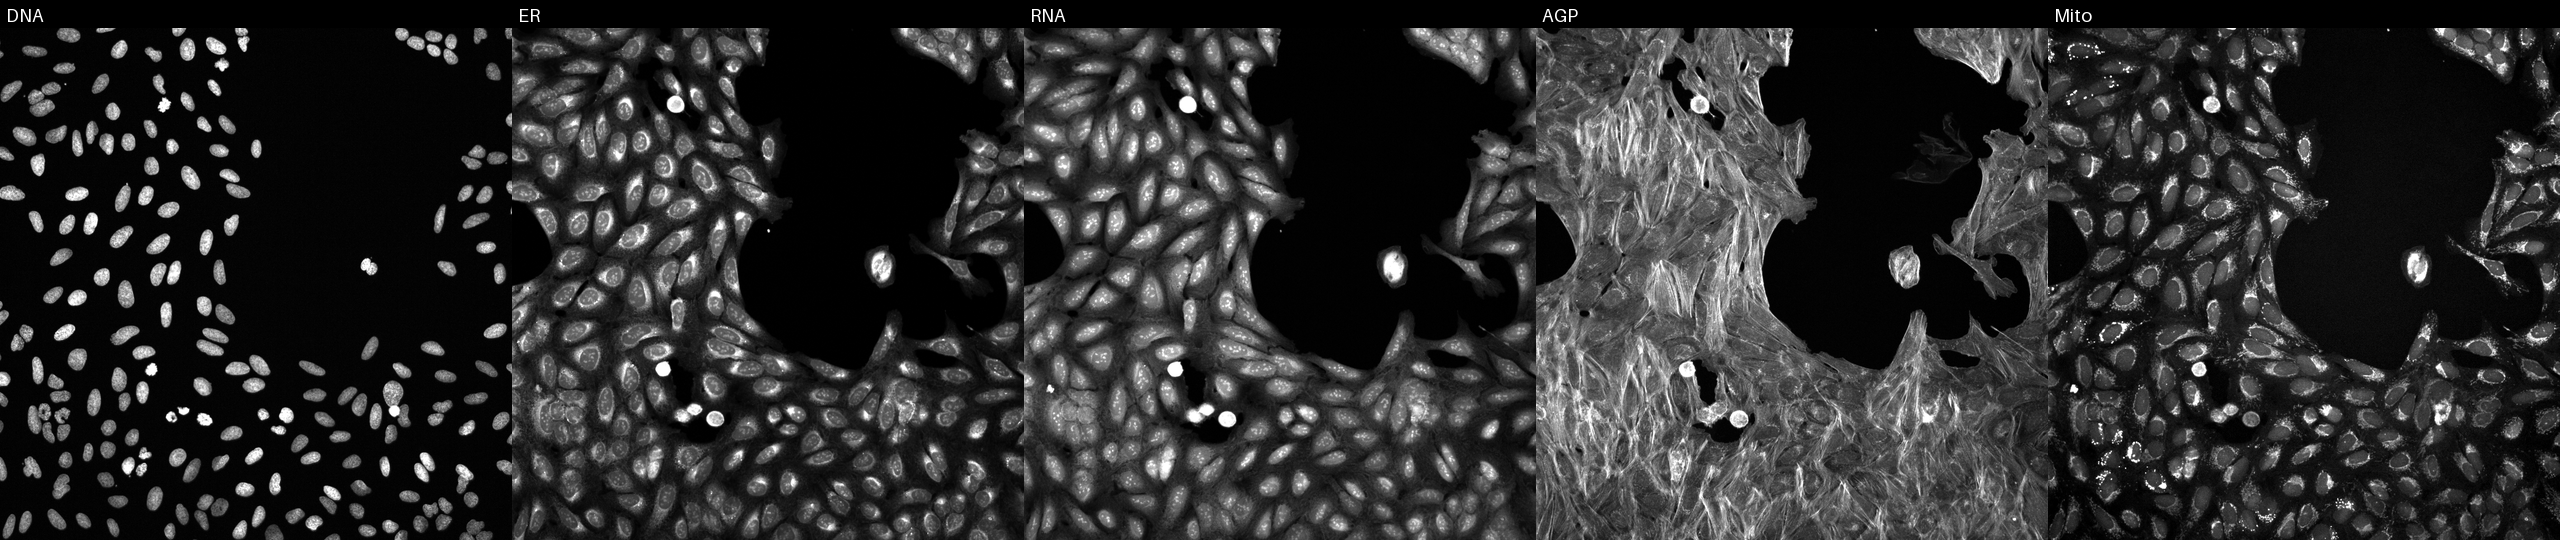
U2OS cells, Cell Painting assay, treated with a small-molecule compound (InChIKey NITYDPDXAAFEIT-UHFFFAOYSA-N) [SMILES: CNC(=O)C(Cc1c[nH]c2ccccc12)NC(=O)C(CC(O)=NO)CC(C)C] (JUMP id JCP2022_059269). Panels show, left to right, DNA, ER, RNA, AGP, and Mito. Each panel is percentile-stretched 16-bit fluorescence.